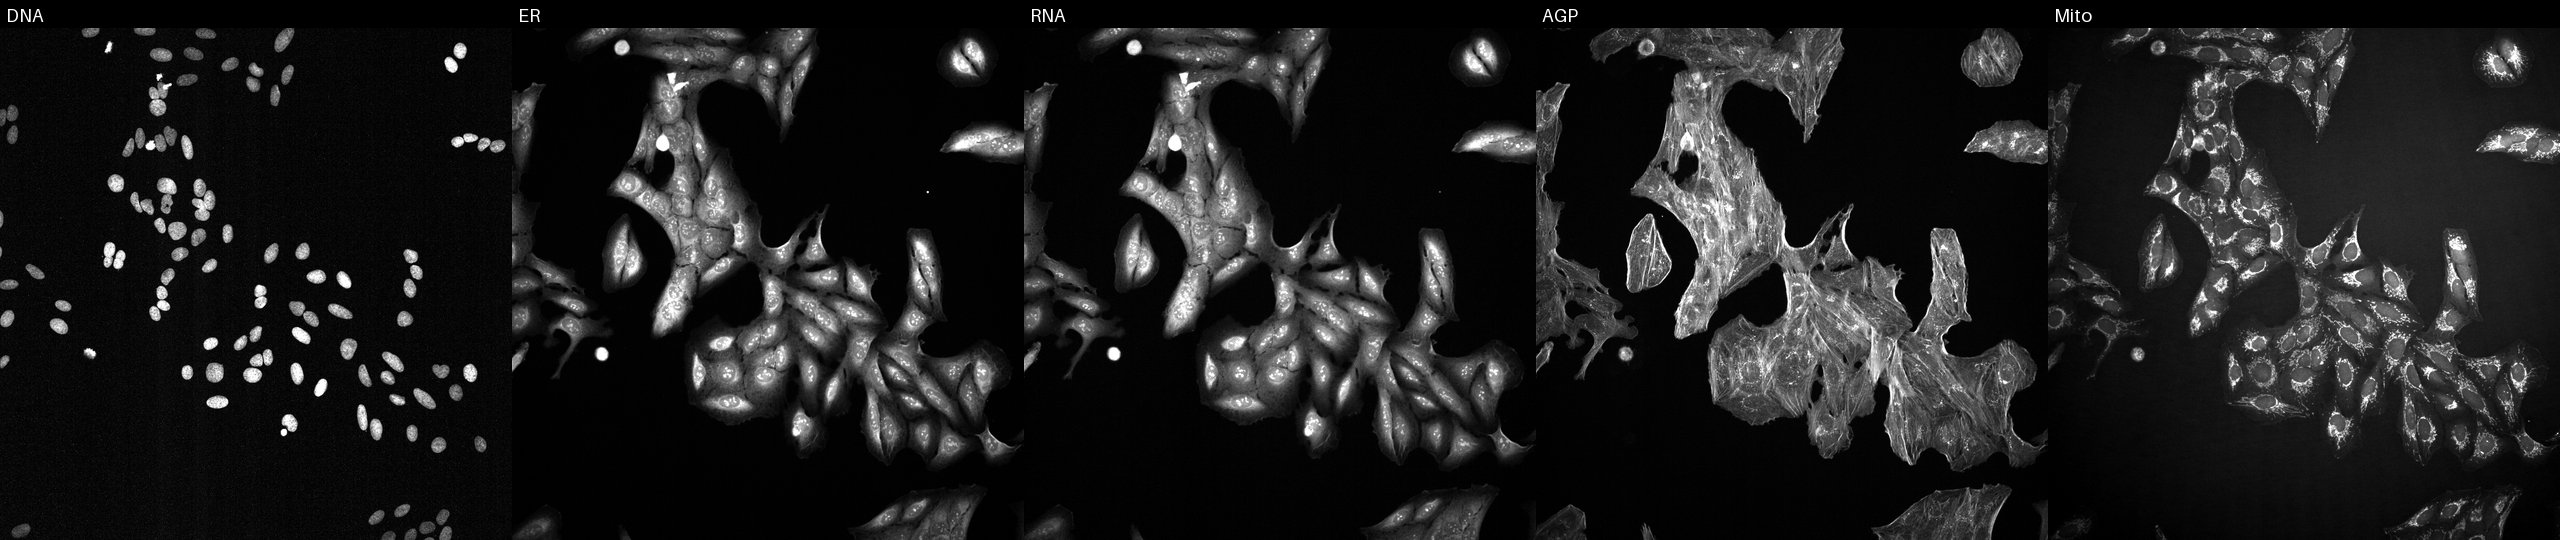
This image strip shows the five Cell Painting channels for a single field of U2OS cells treated with a small-molecule compound (InChIKey BLVQHYHDYFTPDV-UHFFFAOYSA-N) [SMILES: Nc1cc(F)ccc1NC(=O)C=Cc1cnn(CC=Cc2ccccc2)c1]. Panels show, left to right, Hoechst 33342, concanavalin A, SYTO 14, phalloidin and WGA, MitoTracker.